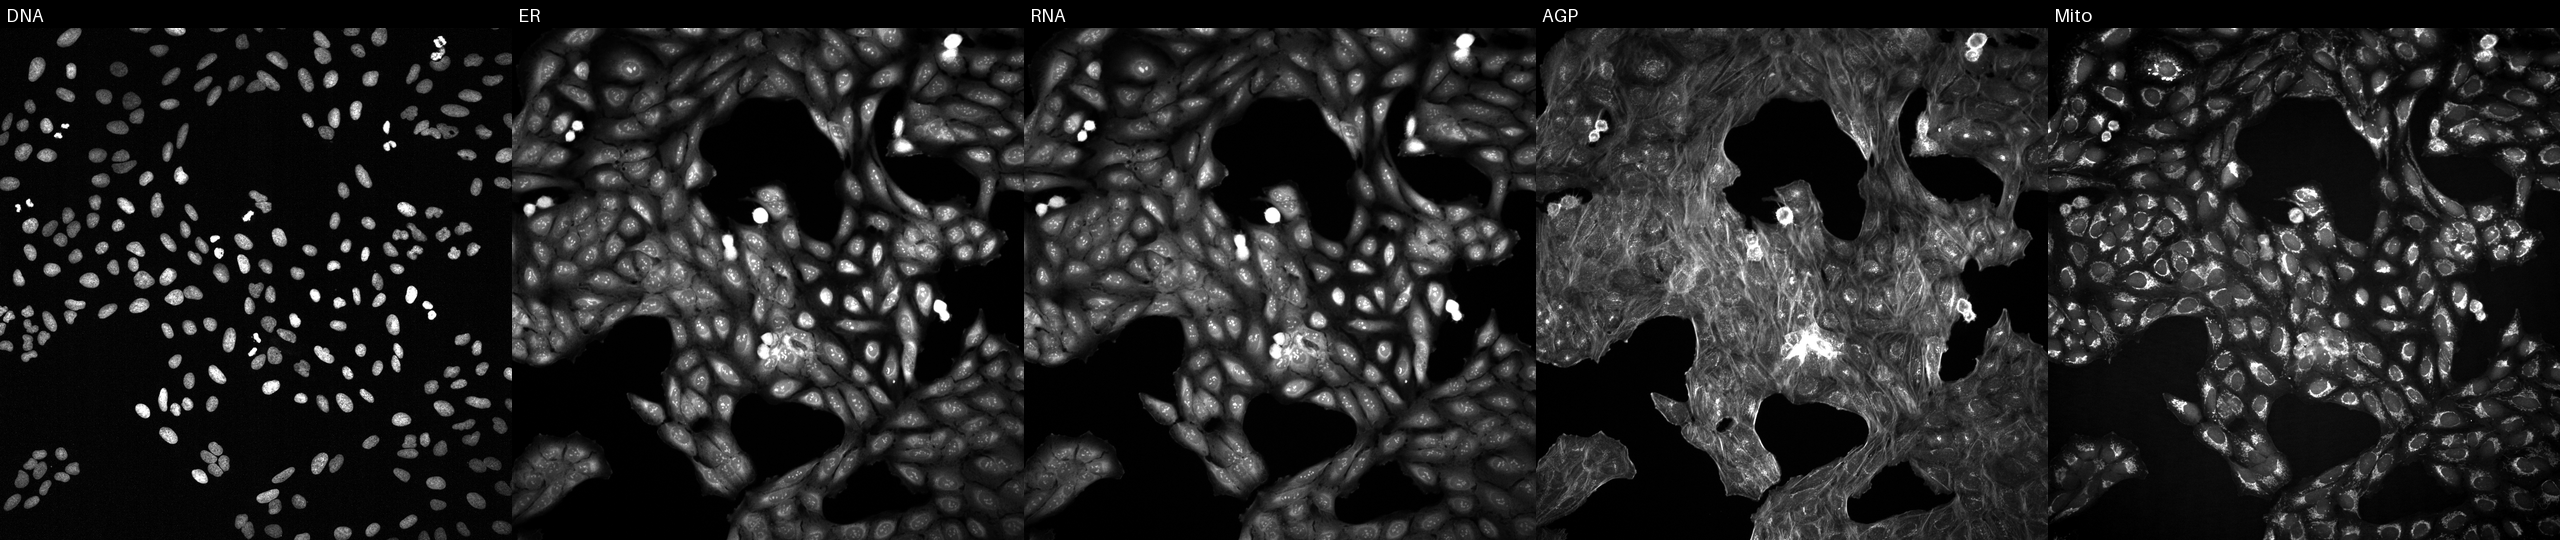
Five-channel Cell Painting image of U2OS cells perturbed with a small-molecule compound (InChIKey RALCQLPCOQMHDY-UHFFFAOYSA-N) [SMILES: Cc1[nH]c2sccc2c(=N)[n+]1[O-]] (JUMP id JCP2022_077078). Panels show, left to right, Hoechst 33342, concanavalin A, SYTO 14, phalloidin and WGA, MitoTracker.